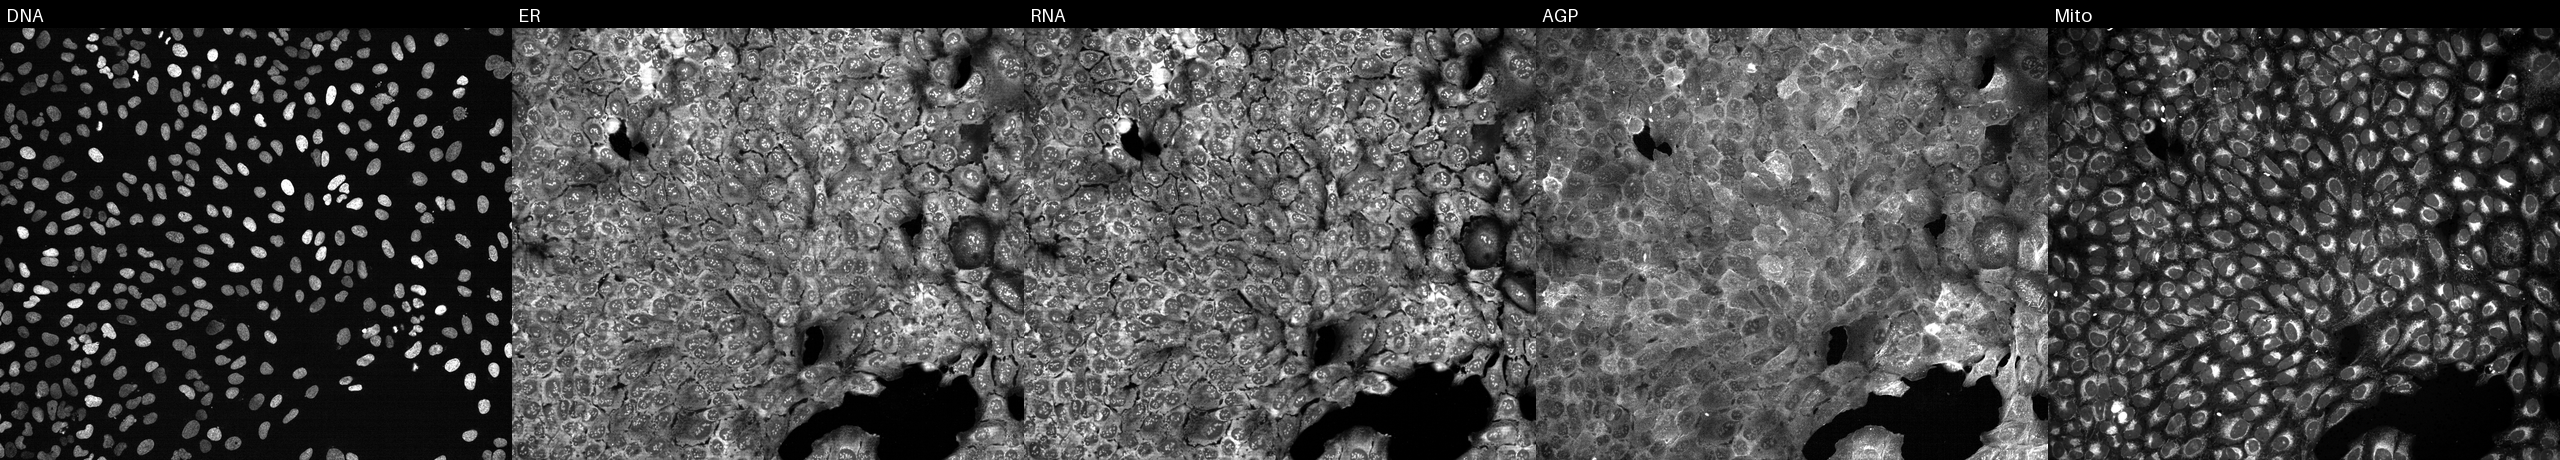
JUMP Cell Painting — CRISPR plate. U2OS cells following CRISPR knockout of GHR. Panels show, left to right, DNA, ER, RNA, AGP, and Mito.